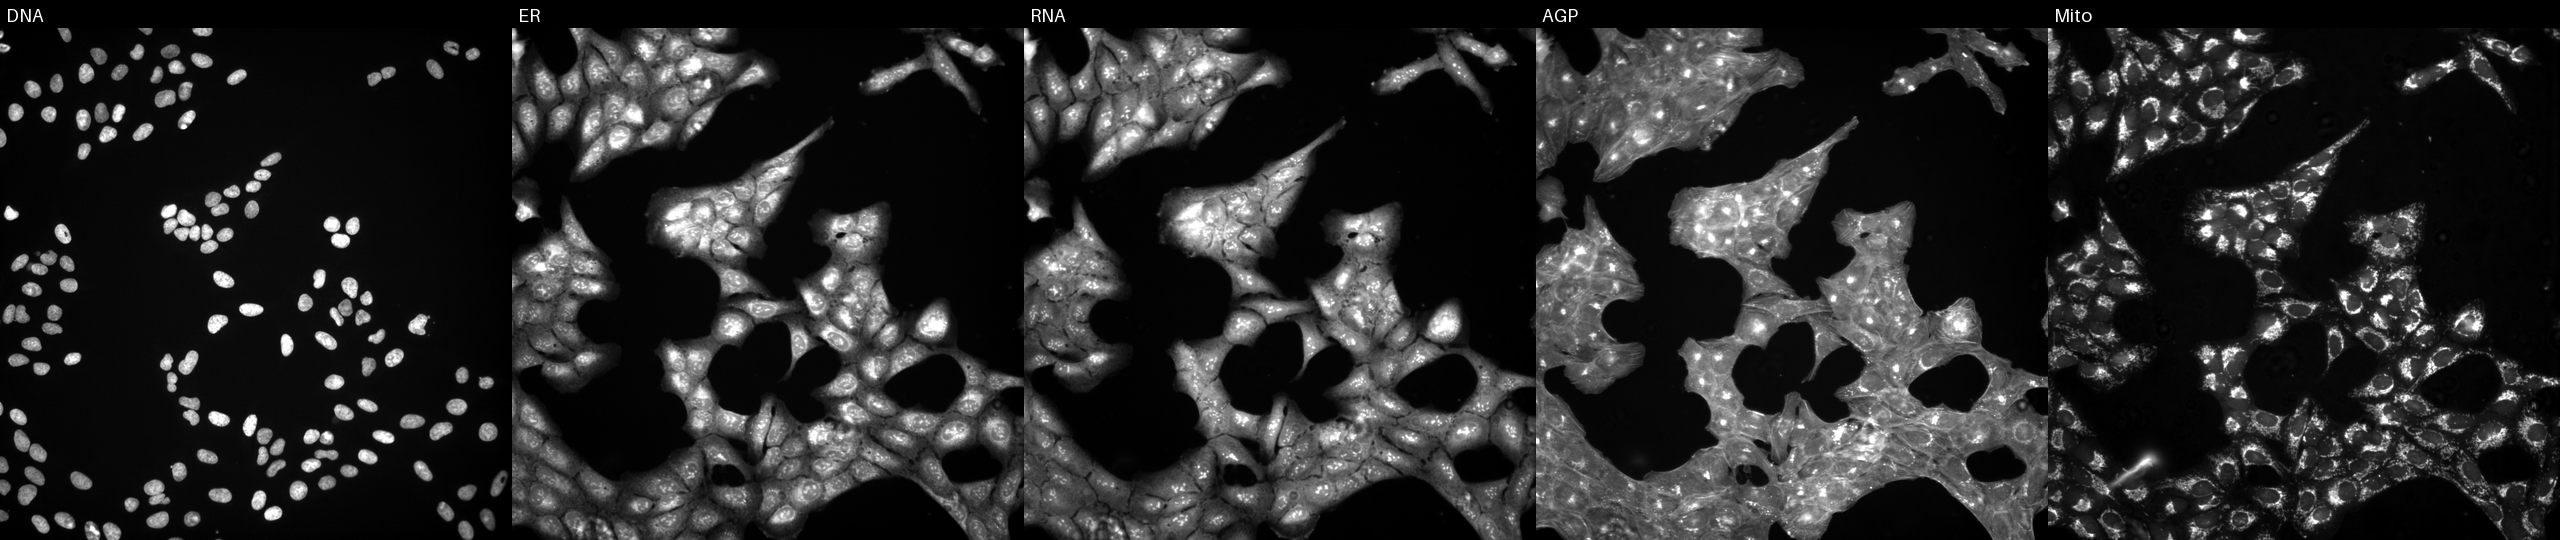
JUMP Cell Painting — TARGET2 plate. U2OS cells exposed to a small-molecule compound. Channels (left→right): DNA (nuclei); ER (endoplasmic reticulum); RNA (nucleoli and cytoplasmic RNA); AGP (actin cytoskeleton, Golgi, and plasma membrane); Mito (mitochondria).